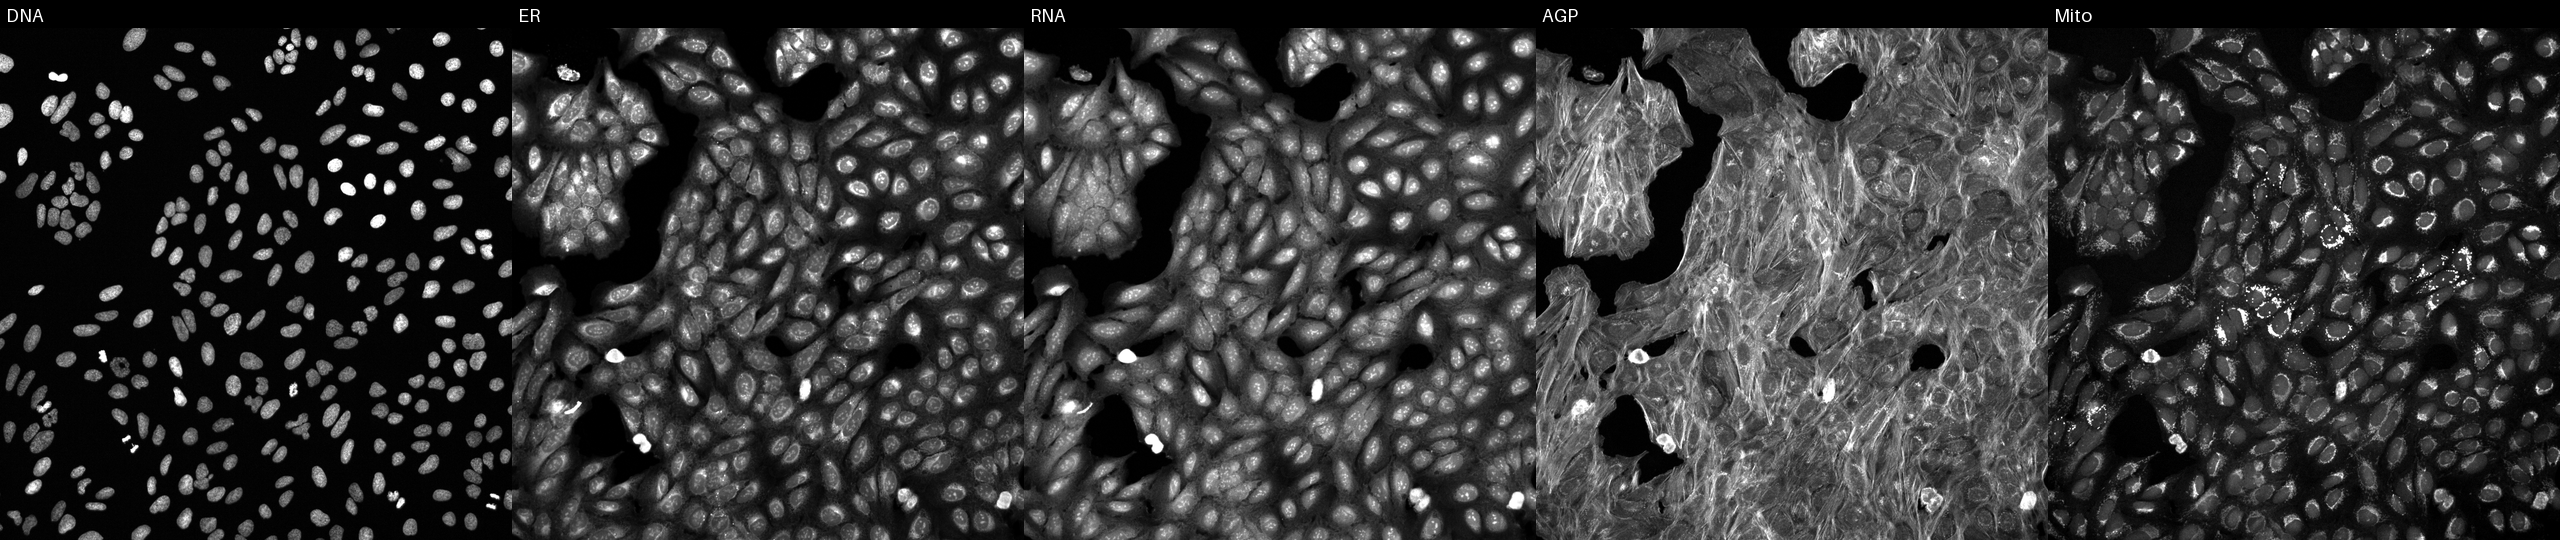
High-content fluorescence microscopy (Cell Painting). Cell line: U2OS. Perturbation: treated with a small-molecule compound (InChIKey BCZUAADEACICHN-UHFFFAOYSA-N). From left to right: DNA (nuclei); ER (endoplasmic reticulum); RNA (nucleoli and cytoplasmic RNA); AGP (actin cytoskeleton, Golgi, and plasma membrane); Mito (mitochondria). Source 6, plate 110000293093, well D12.